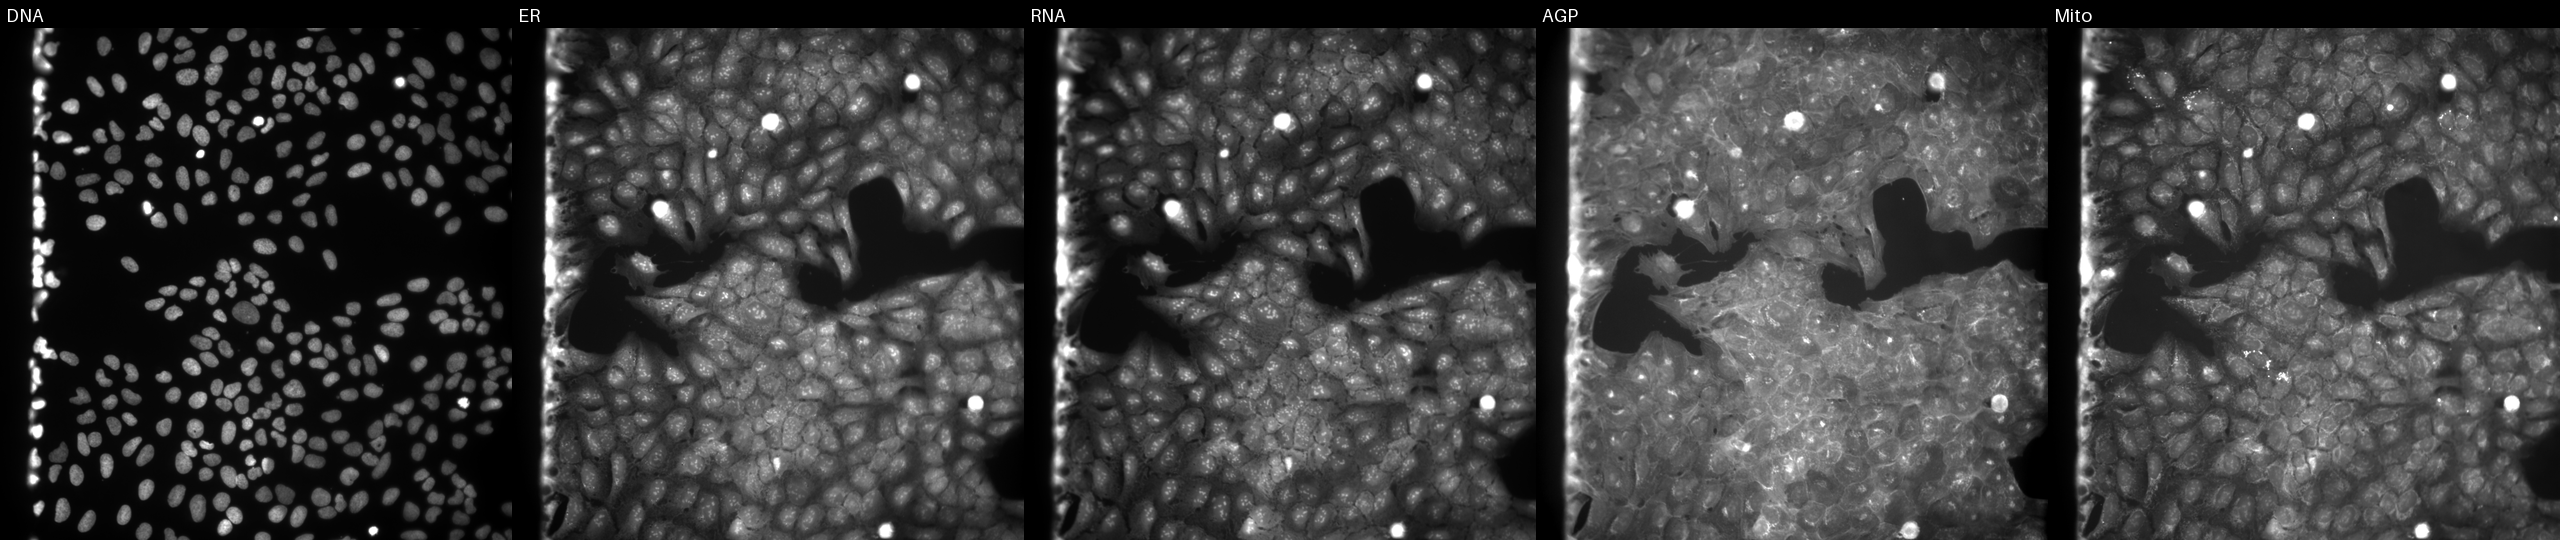
The five panels, left to right, show DNA, ER, RNA, AGP, and Mito. U2OS osteosarcoma cells exposed to DMSO alone as a negative control. Cell Painting assay, JUMP-CP dataset. Source 9, plate GR00003381, well C02.